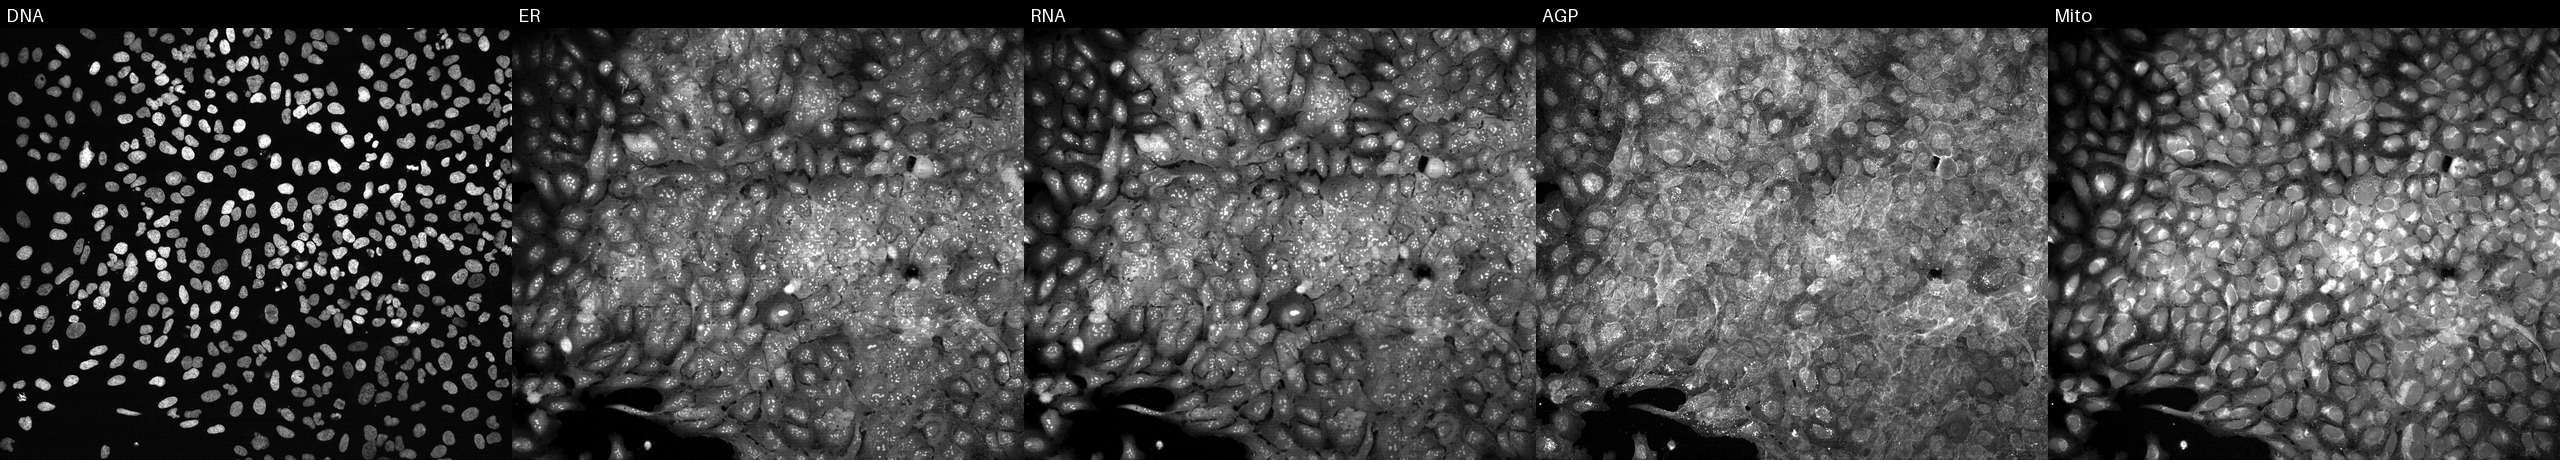
This image strip shows the five Cell Painting channels for a single field of U2OS cells with ALDH3A1 knocked out by CRISPR (JUMP id JCP2022_800389). From left to right: DNA, ER, RNA, AGP, and Mito.